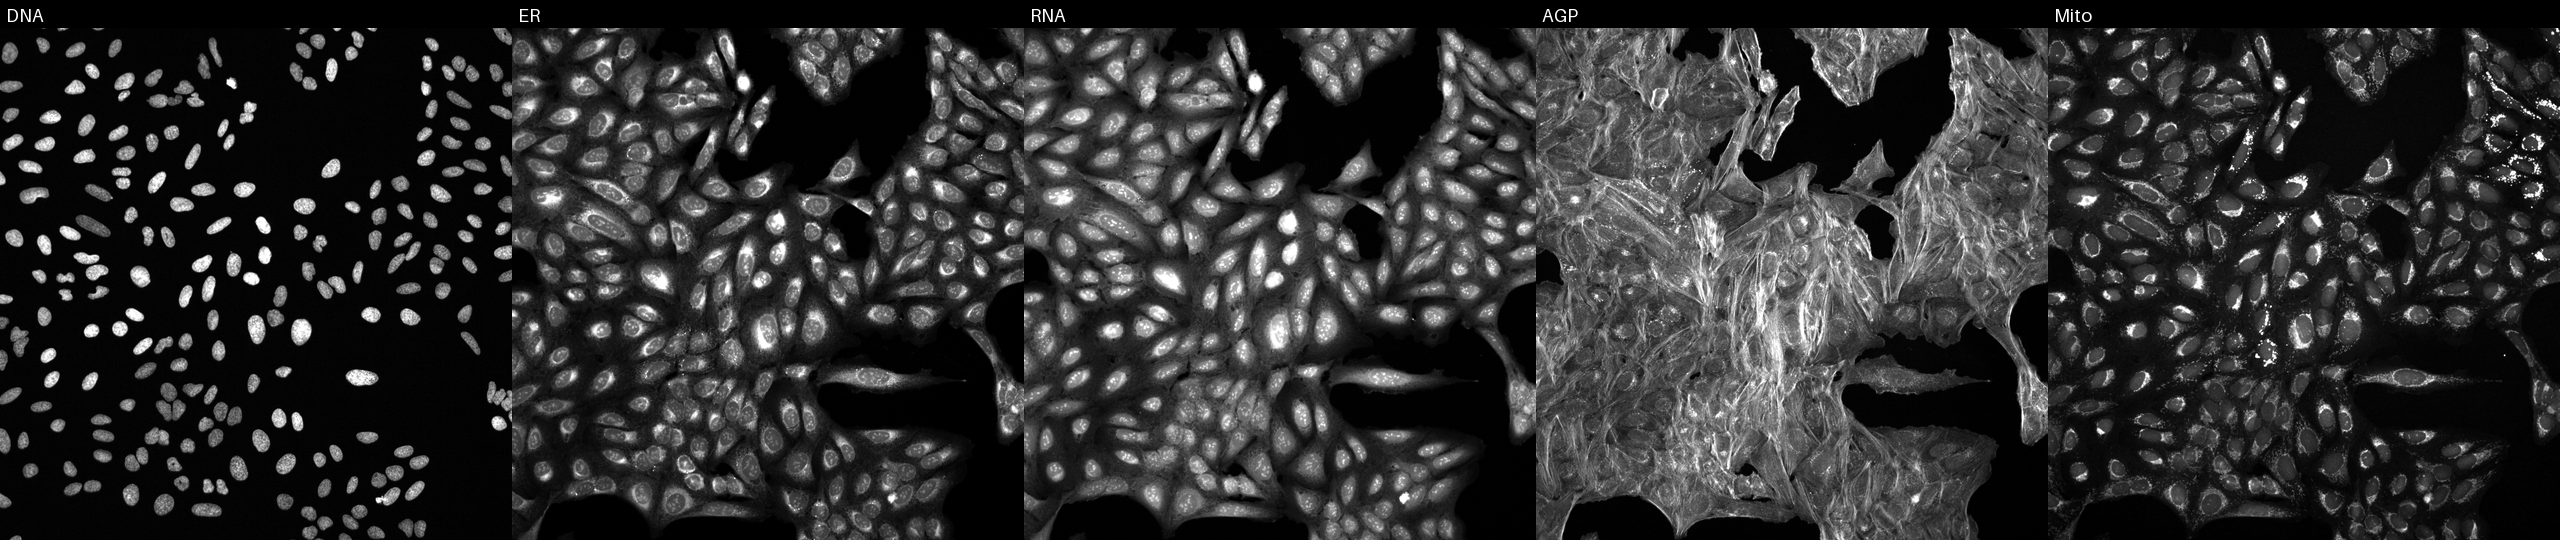
High-content fluorescence microscopy (Cell Painting). Cell line: U2OS. Perturbation: perturbed with a small-molecule compound (InChIKey XWCMMSHOTJQLPF-UHFFFAOYSA-N) [SMILES: CCn1ncc(CN(C)C(=O)c2cc(-c3ccc(OC)cc3)nc3c2c(C)nn3C)c1C]. From left to right: DNA (nuclei); ER (endoplasmic reticulum); RNA (nucleoli and cytoplasmic RNA); AGP (actin cytoskeleton, Golgi, and plasma membrane); Mito (mitochondria). Source 6, plate 110000293083, well F10.